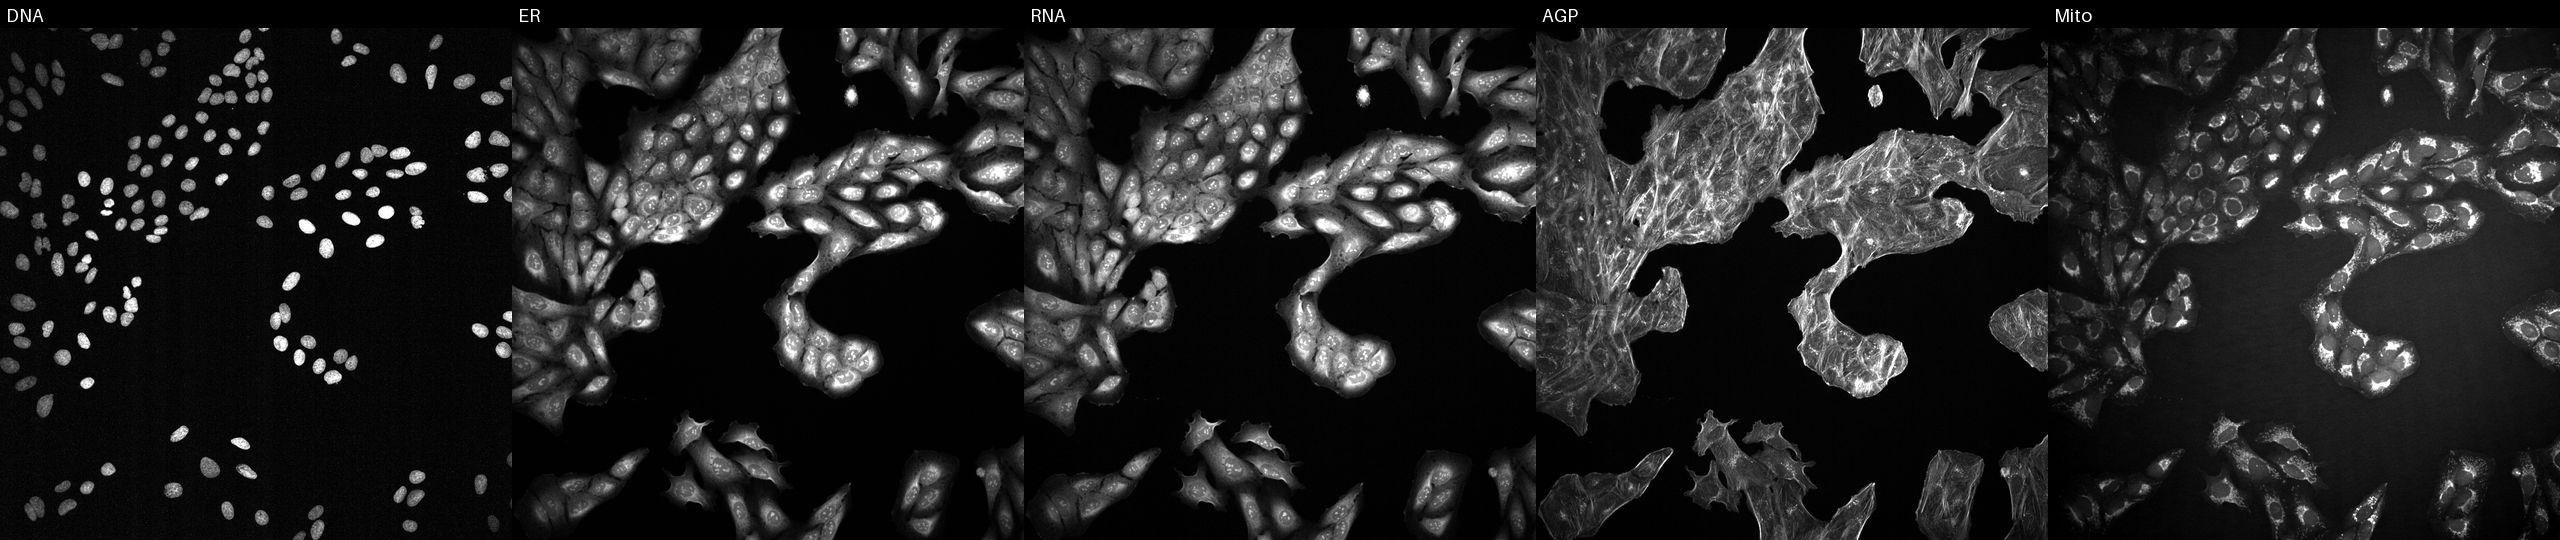
This image strip shows the five Cell Painting channels for a single field of U2OS cells treated with DMSO vehicle only (negative control) (JUMP id JCP2022_033924). Channels (left→right): DNA, ER, RNA, AGP, and Mito. Source 2, plate 1053599503, well E05.